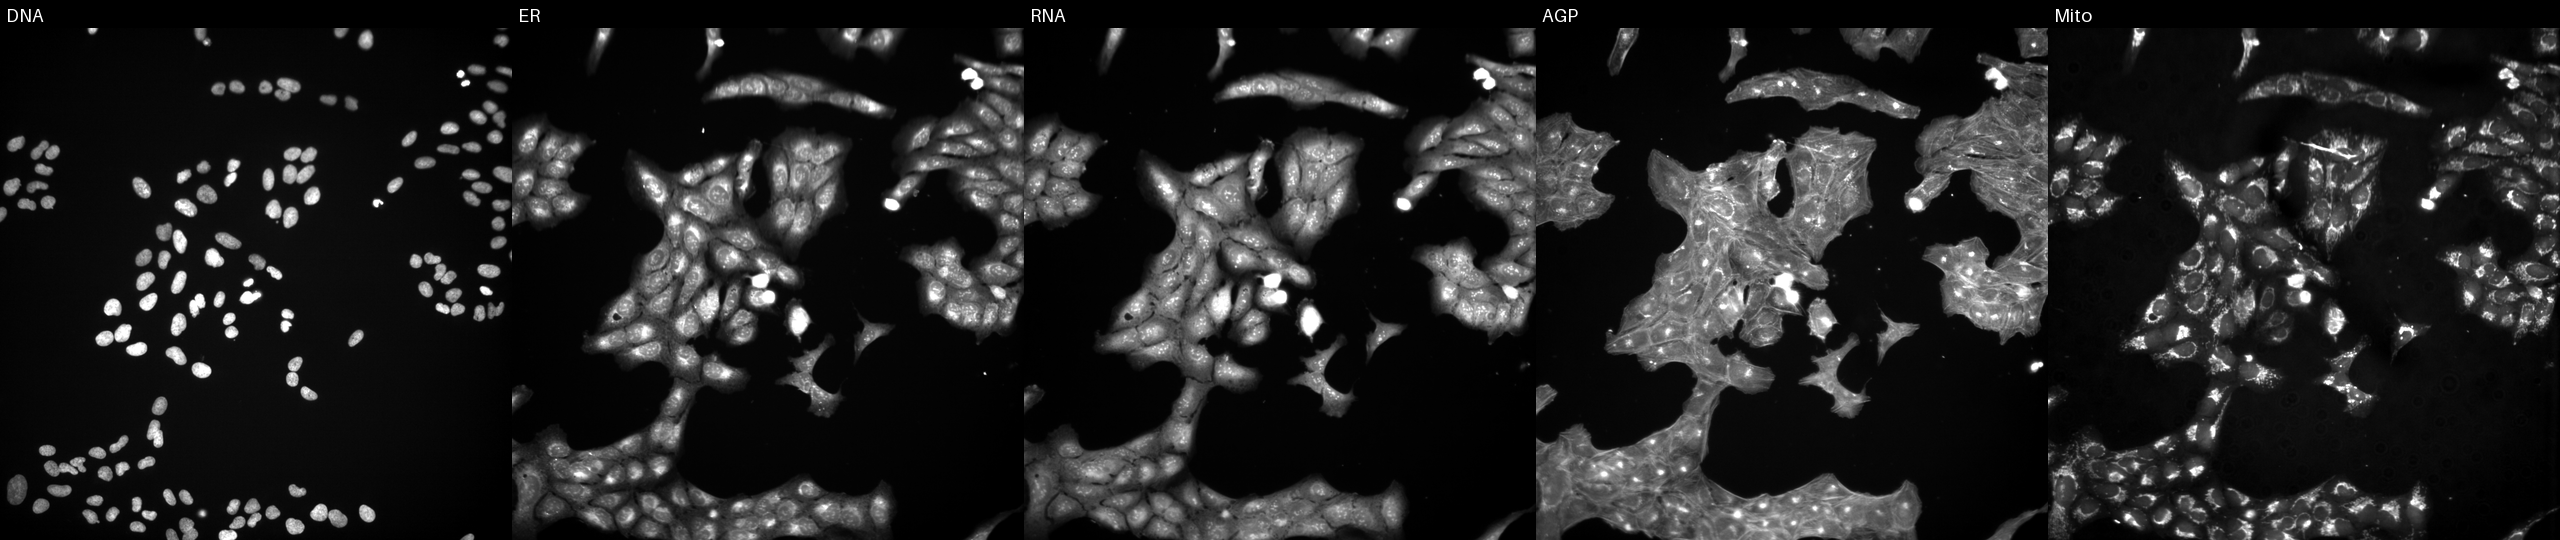
The five panels, left to right, show DNA (nuclei); ER (endoplasmic reticulum); RNA (nucleoli and cytoplasmic RNA); AGP (actin cytoskeleton, Golgi, and plasma membrane); Mito (mitochondria). U2OS osteosarcoma cells perturbed with a small-molecule compound (InChIKey FERIUCNNQQJTOY-UHFFFAOYSA-N). Cell Painting assay, JUMP-CP dataset.